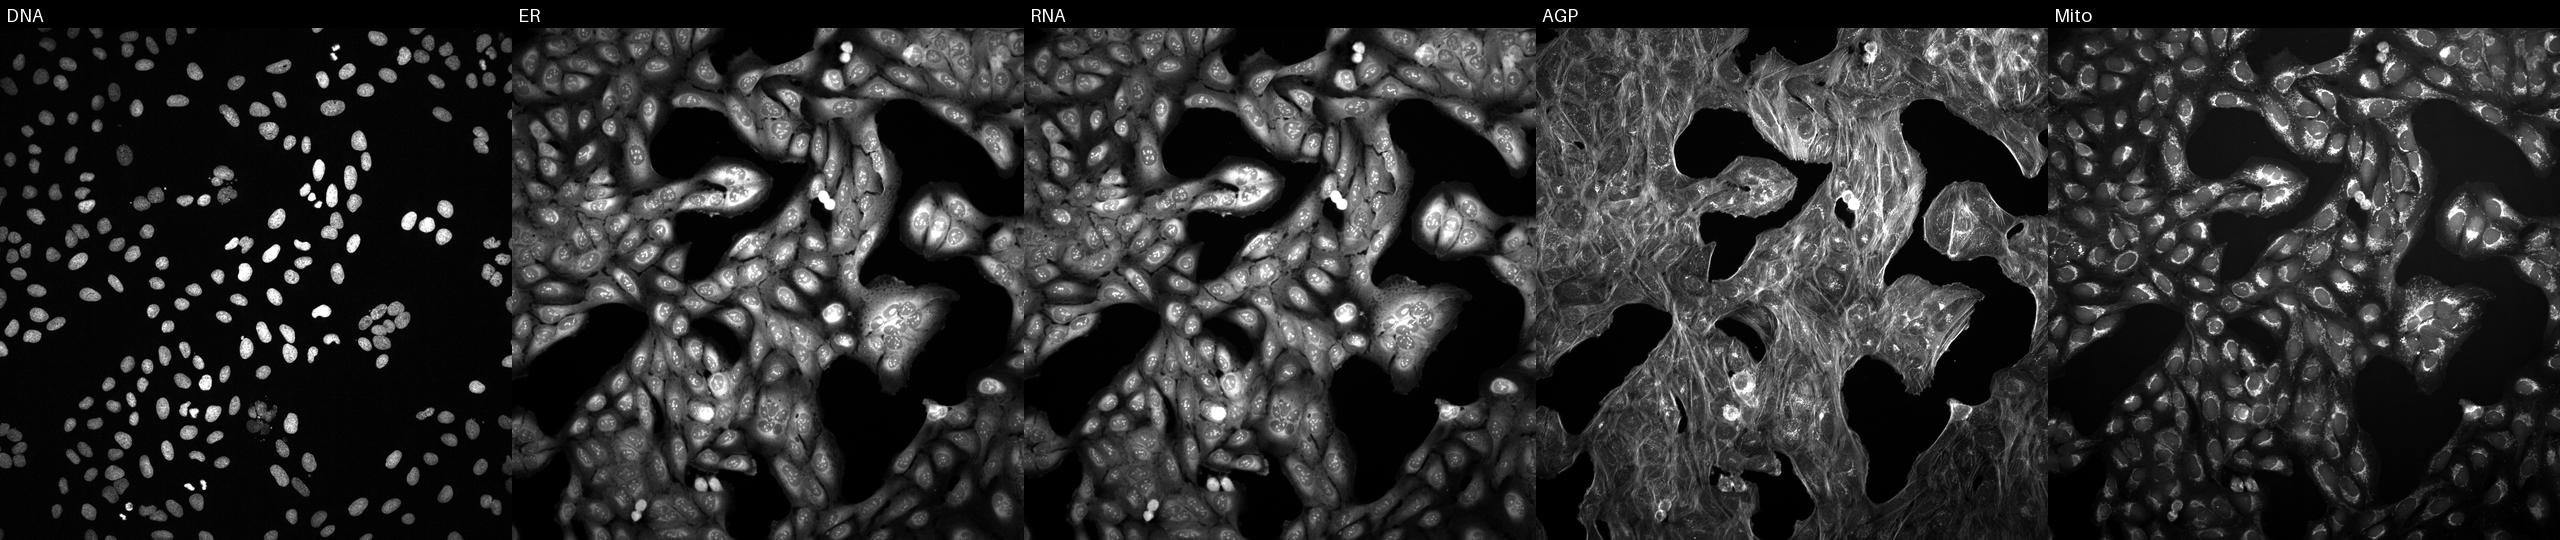
Five-channel Cell Painting image of U2OS cells treated with a small-molecule compound (InChIKey JZFPYUNJRRFVQU-UHFFFAOYSA-N). From left to right: DNA, ER, RNA, AGP, and Mito.